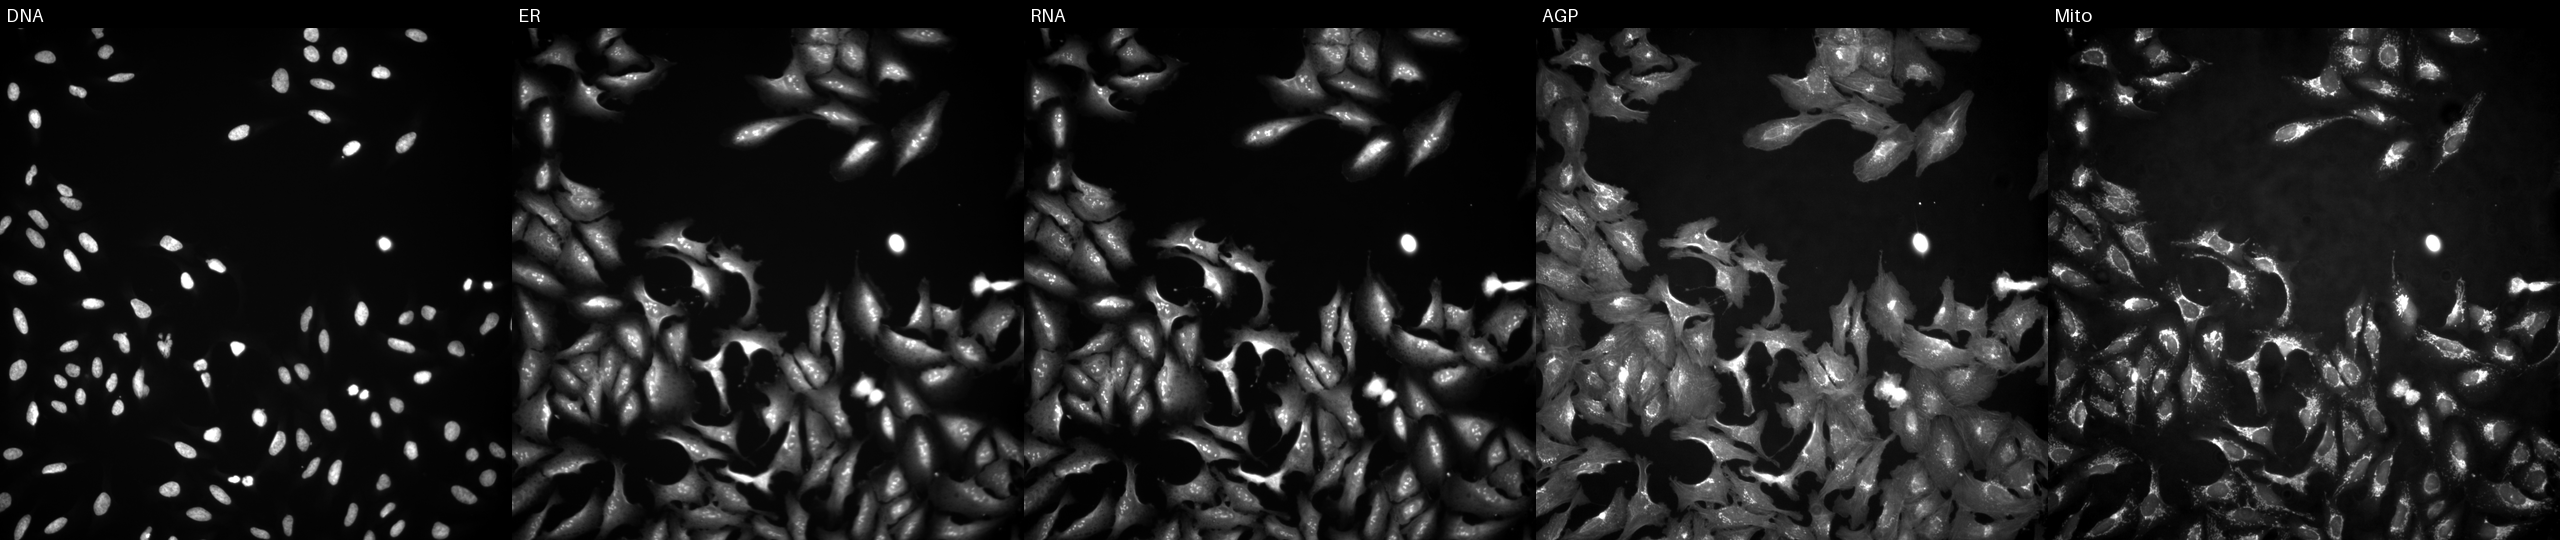
JUMP Cell Painting — ORF plate. U2OS cells transduced with an ORF construct for FOXN3. Panels show, left to right, DNA (nuclei); ER (endoplasmic reticulum); RNA (nucleoli and cytoplasmic RNA); AGP (actin cytoskeleton, Golgi, and plasma membrane); Mito (mitochondria). Source 4, plate BR00117035, well O10.